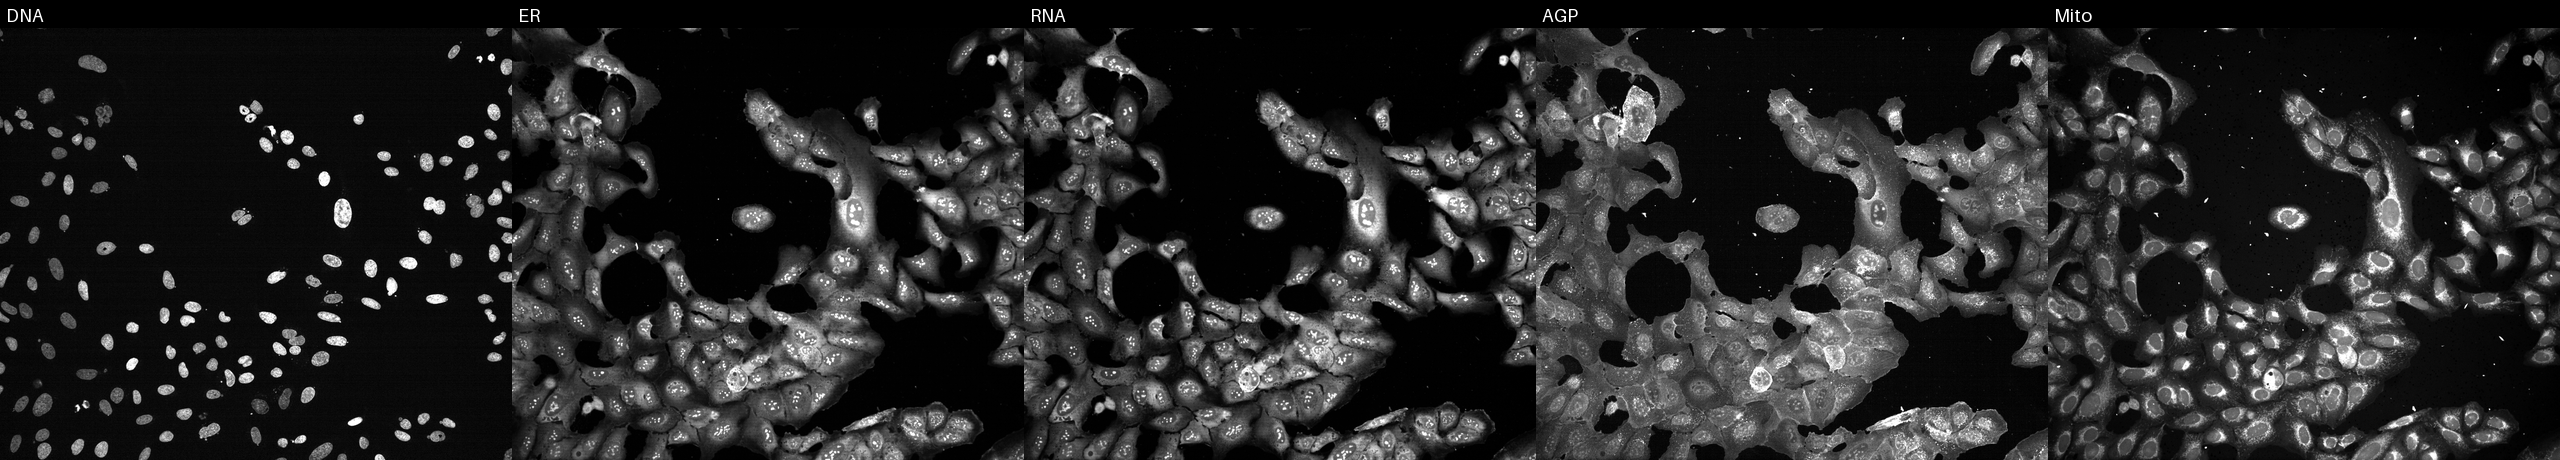
The five panels, left to right, show Hoechst 33342, concanavalin A, SYTO 14, phalloidin and WGA, MitoTracker. U2OS osteosarcoma cells following CRISPR knockout of TNKS (JUMP id JCP2022_807181). Cell Painting assay, JUMP-CP dataset. Source 13, plate CP-CC9-R5-01, well A10.